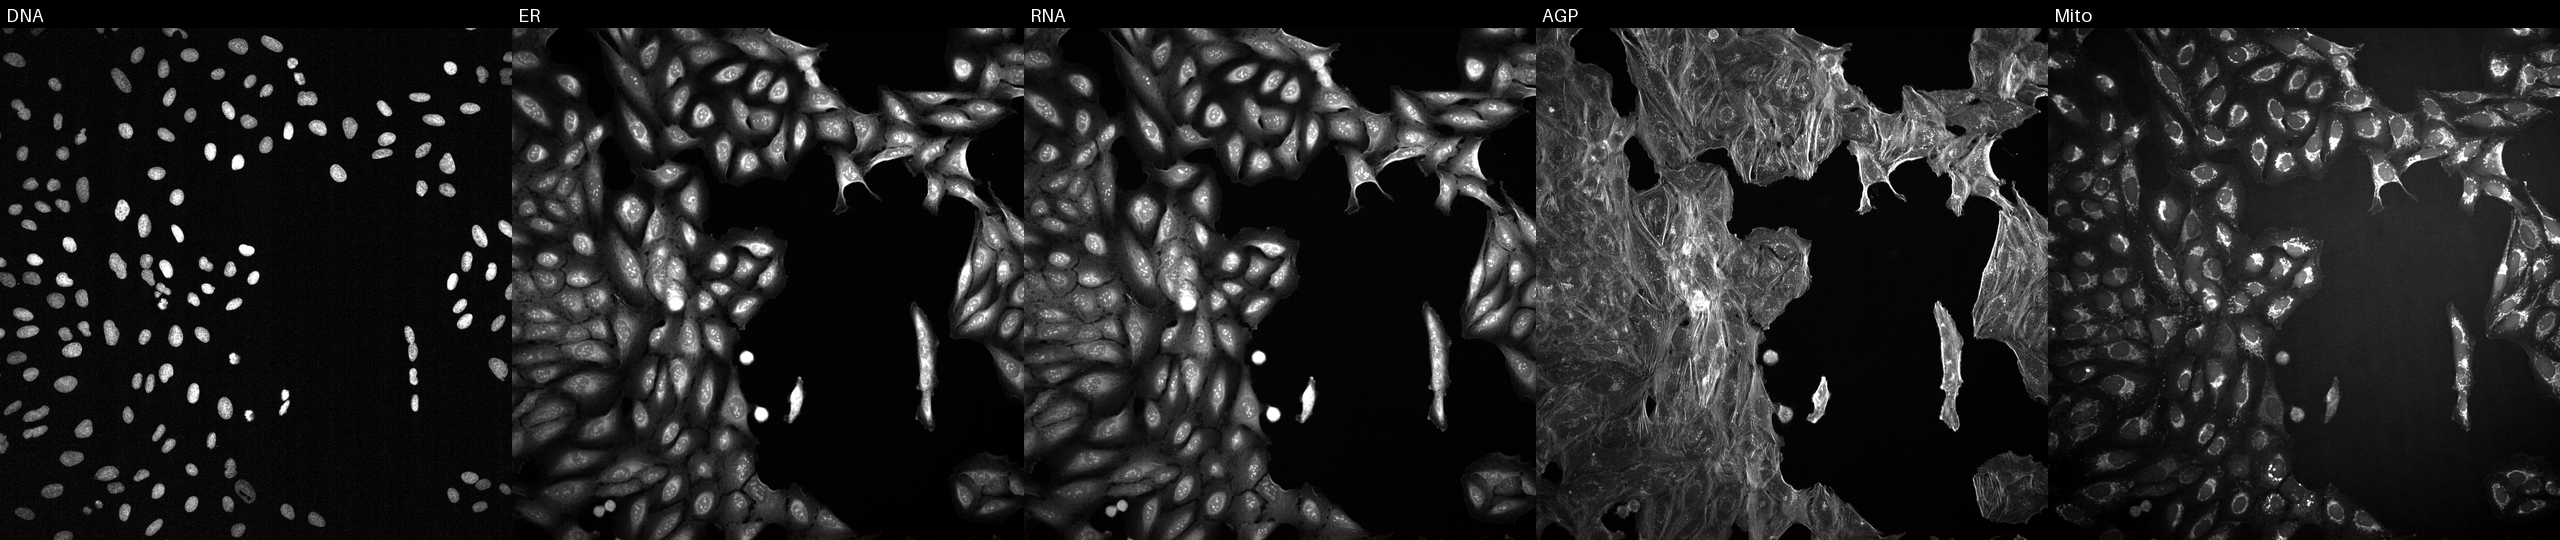
Five-channel Cell Painting image of U2OS cells treated with a small-molecule compound (JUMP id JCP2022_093901). The five panels, left to right, show DNA (nuclei); ER (endoplasmic reticulum); RNA (nucleoli and cytoplasmic RNA); AGP (actin cytoskeleton, Golgi, and plasma membrane); Mito (mitochondria).